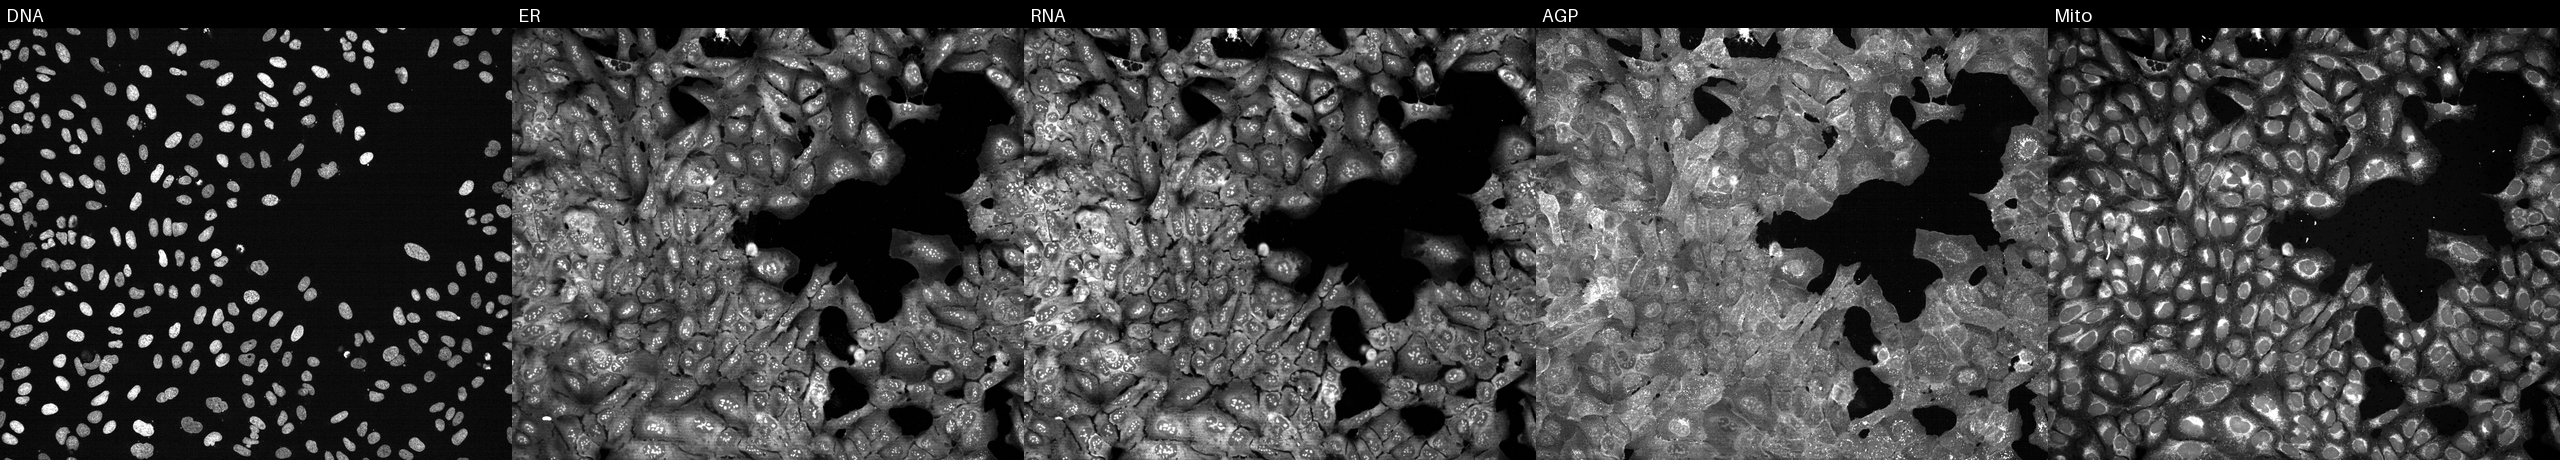
JUMP Cell Painting — CRISPR plate. U2OS cells CRISPR-edited to disrupt SEPT1. Channels (left→right): DNA, ER, RNA, AGP, and Mito.